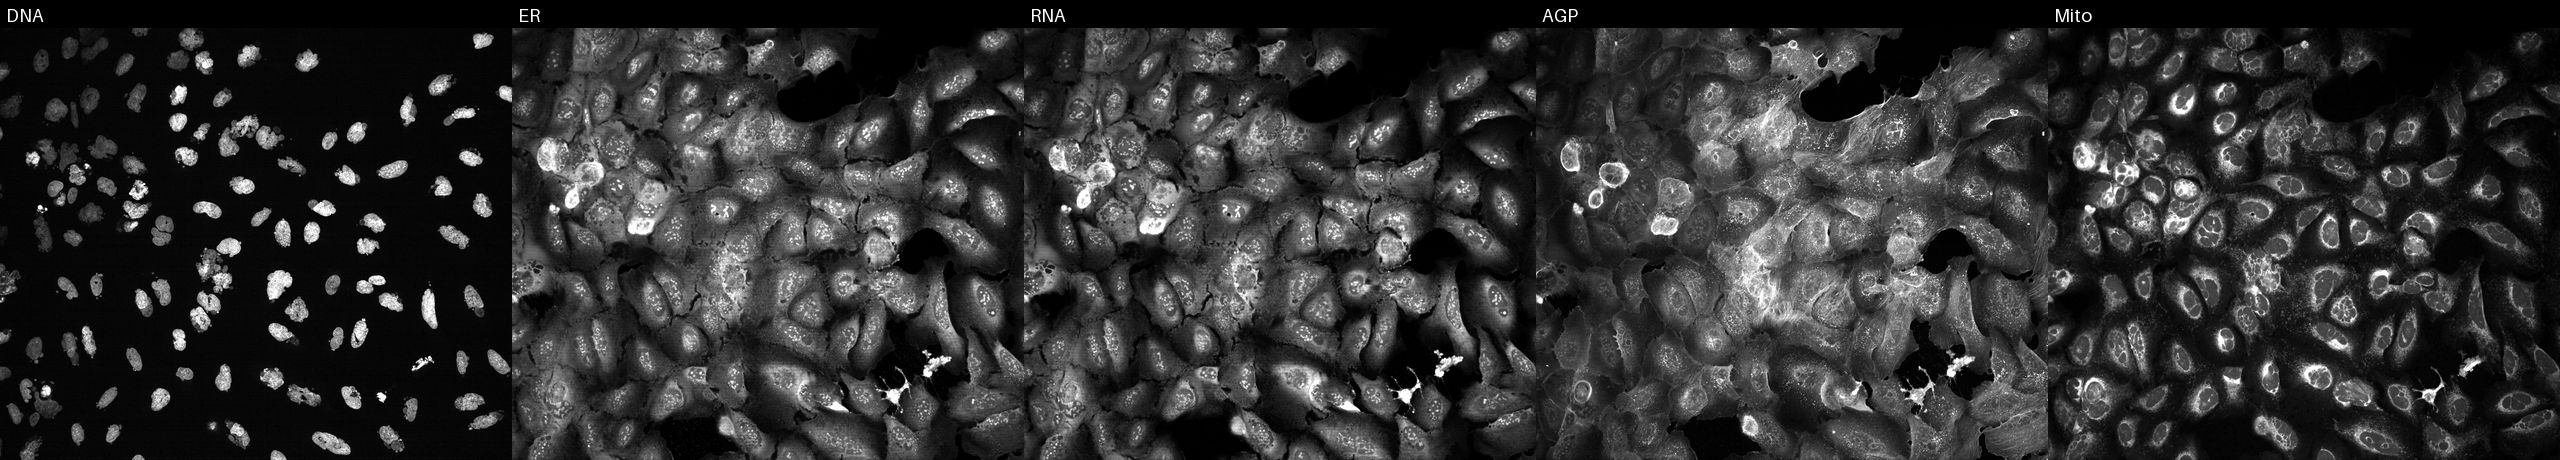
Five-channel Cell Painting image of U2OS cells treated with AMG900 (positive-control compound) (JUMP id JCP2022_037716). Panels show, left to right, Hoechst 33342, concanavalin A, SYTO 14, phalloidin and WGA, MitoTracker. Source 13, plate CP-CC9-R6-19, well N24.